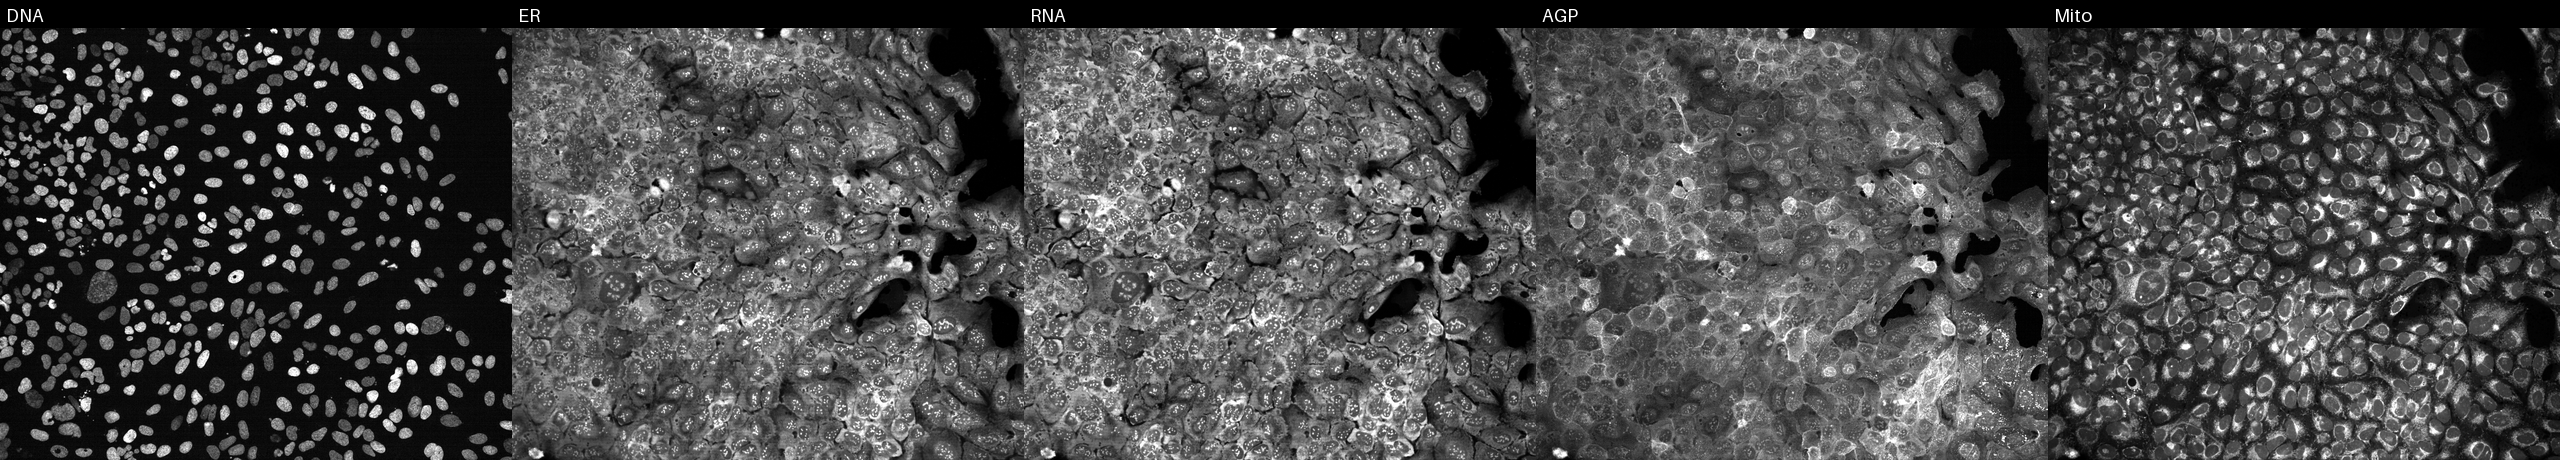
U2OS cells, Cell Painting assay, with VGF knocked out by CRISPR (JUMP id JCP2022_807645). Channels (left→right): DNA (nuclei); ER (endoplasmic reticulum); RNA (nucleoli and cytoplasmic RNA); AGP (actin cytoskeleton, Golgi, and plasma membrane); Mito (mitochondria). Each panel is percentile-stretched 16-bit fluorescence.